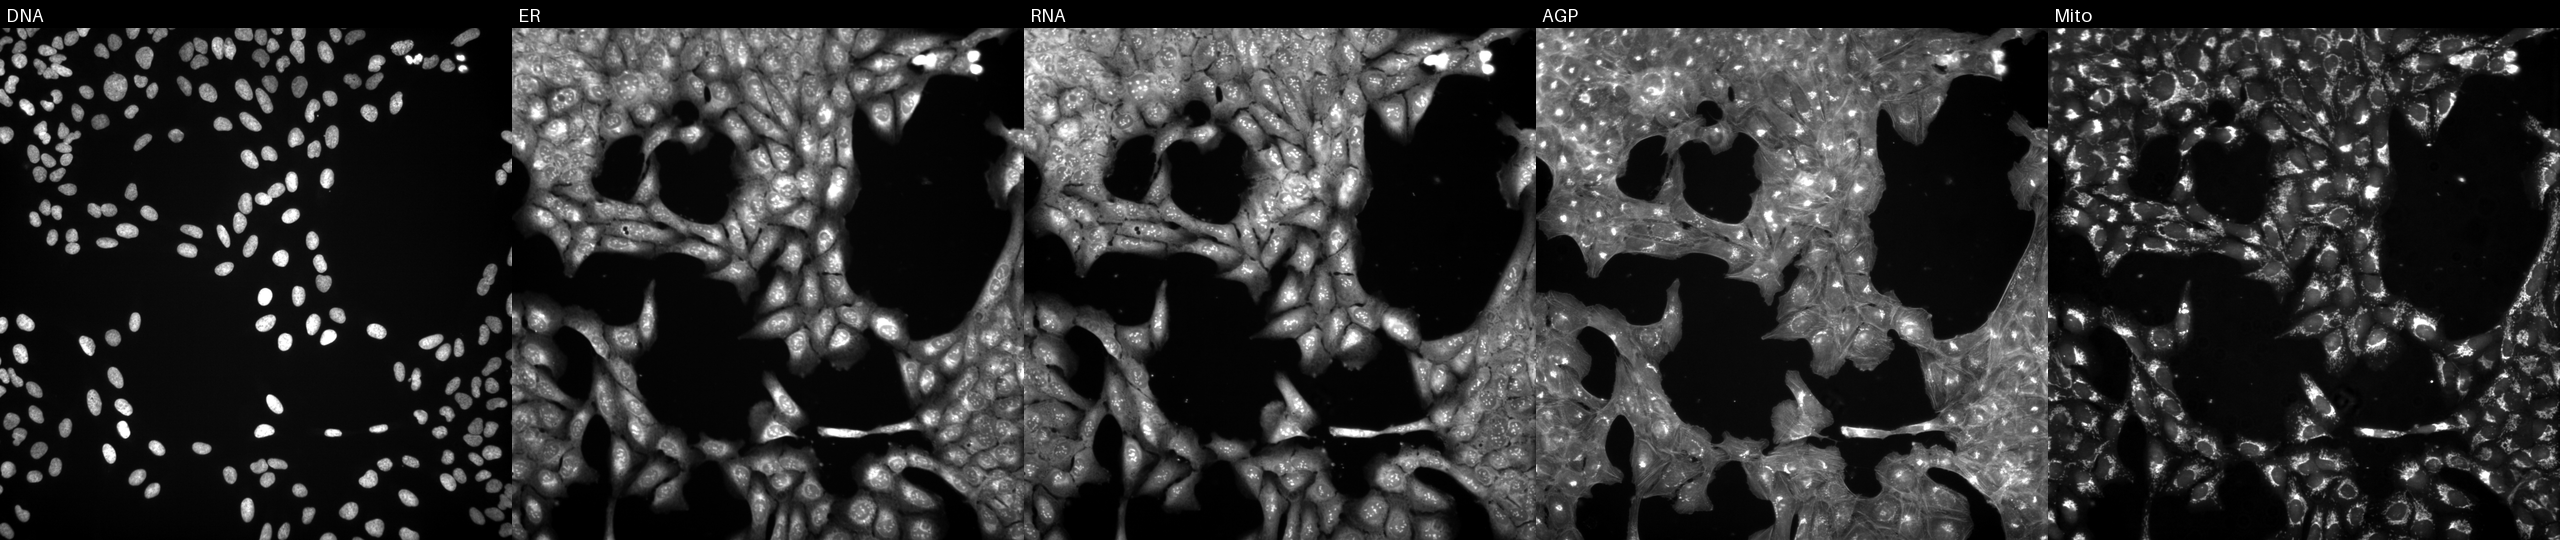
Five-channel Cell Painting image of U2OS cells treated with a small-molecule compound (InChIKey JSPBTKZNACFOJZ-UHFFFAOYSA-N) [SMILES: Cc1cc(=NC(=O)CN2CCN(S(=O)(=O)c3ccc4ccccc4c3)CC2)[nH]o1]. Panels show, left to right, DNA, ER, RNA, AGP, and Mito. Source 3, plate BR5867a3, well L11.